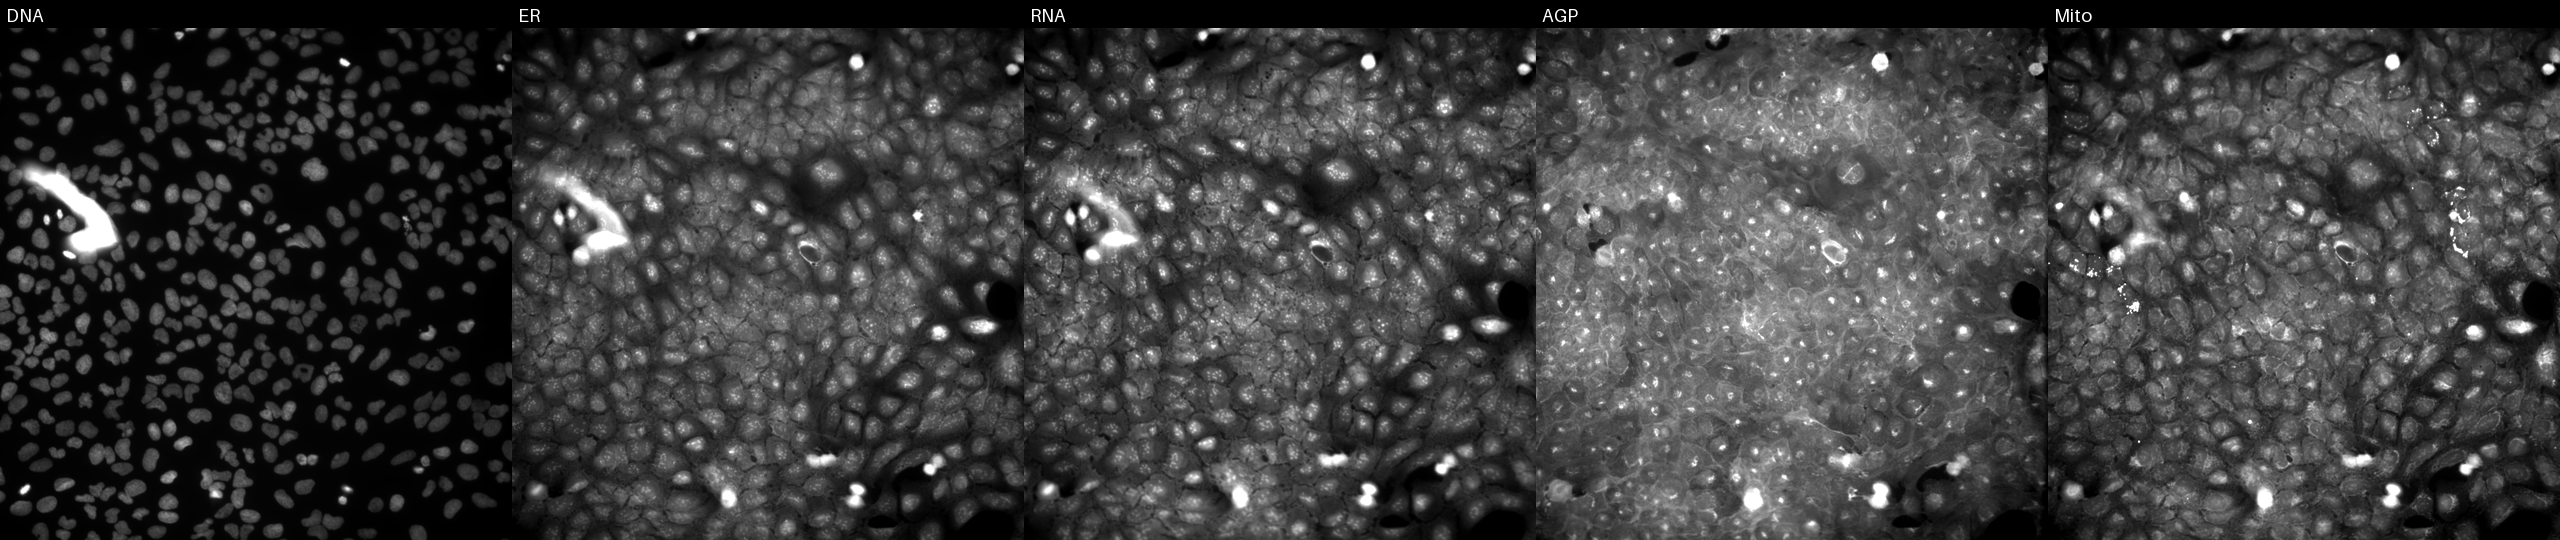
U2OS cells, Cell Painting assay, exposed to a small-molecule compound (InChIKey XEHVDWYRULRKDQ-UHFFFAOYSA-N) [SMILES: O=C(NNS(=O)(=O)c1ccccc1[N+](=O)[O-])c1cccc(Cl)c1]. From left to right: Hoechst 33342, concanavalin A, SYTO 14, phalloidin and WGA, MitoTracker. Each panel is percentile-stretched 16-bit fluorescence. Source 9, plate GR00003382, well Y29.